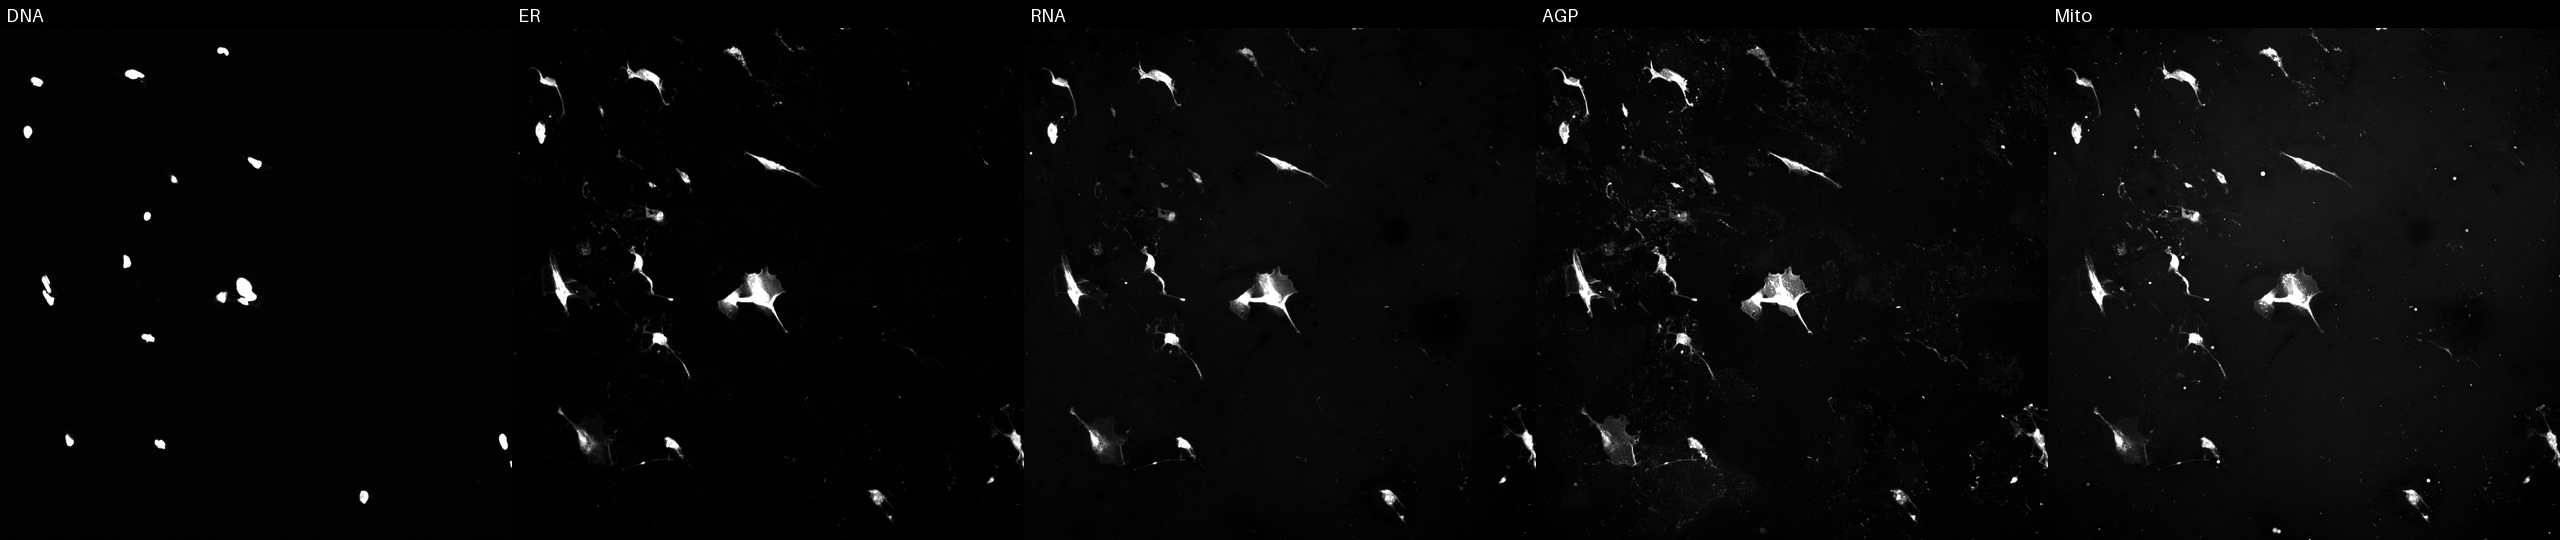
This image strip shows the five Cell Painting channels for a single field of U2OS cells perturbed with a small-molecule compound (InChIKey AJVXVYTVAAWZAP-UHFFFAOYSA-N) (JUMP id JCP2022_001890). Channels (left→right): DNA, ER, RNA, AGP, and Mito. Source 5, plate ACPJUM051, well O05.